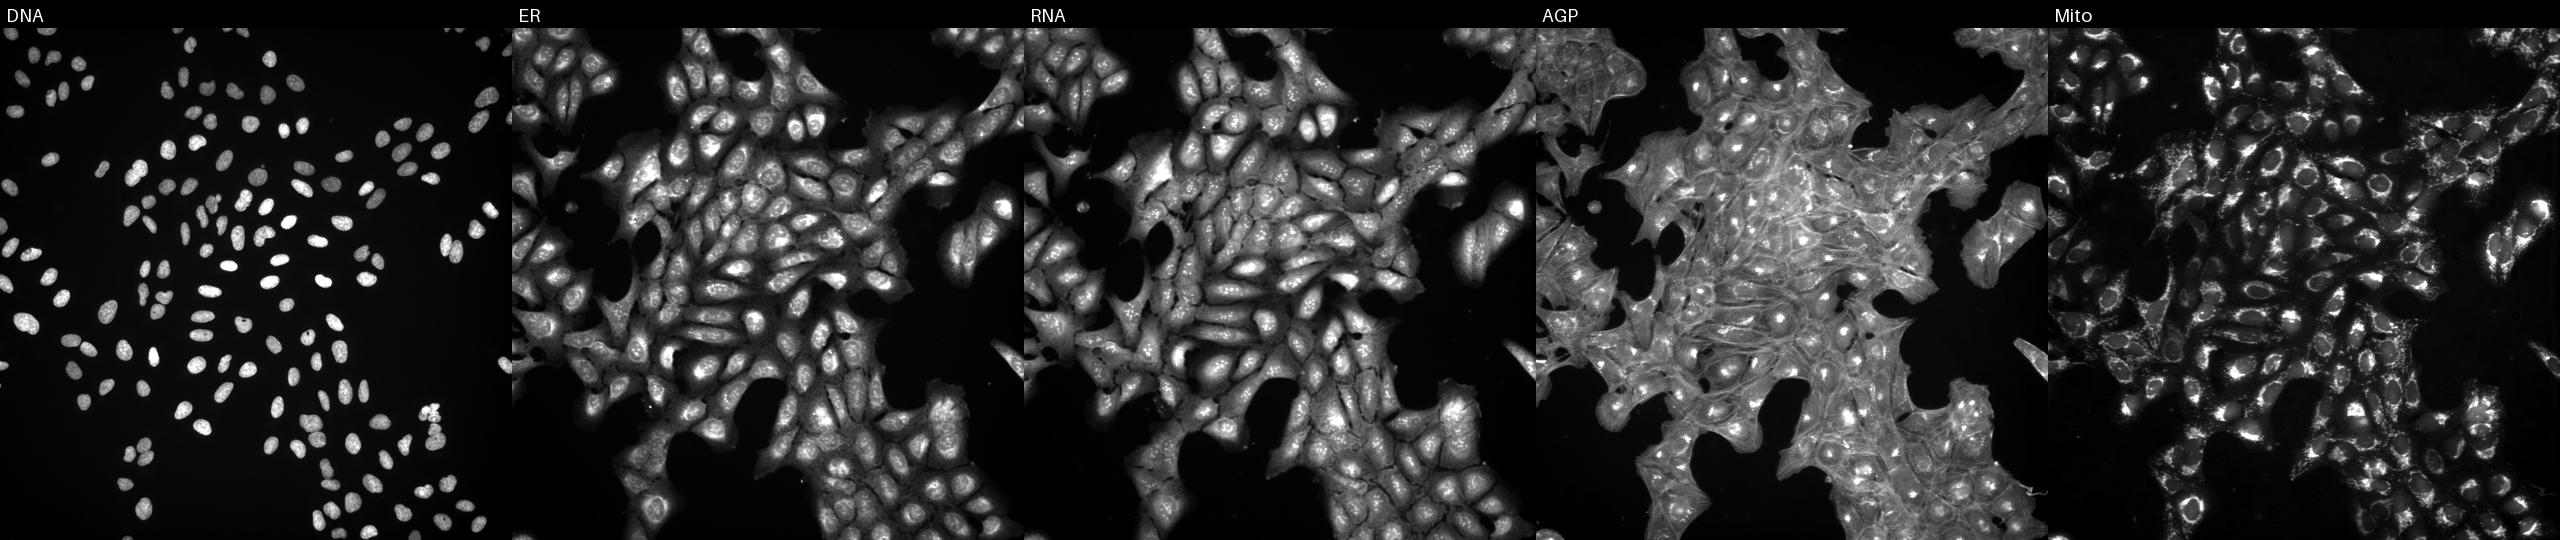
This image strip shows the five Cell Painting channels for a single field of U2OS cells perturbed with a small-molecule compound (InChIKey PWFKBCNVKFIJGN-UHFFFAOYSA-N) (JUMP id JCP2022_071377). The five panels, left to right, show Hoechst 33342, concanavalin A, SYTO 14, phalloidin and WGA, MitoTracker. Source 3, plate BR5867b3, well L12.